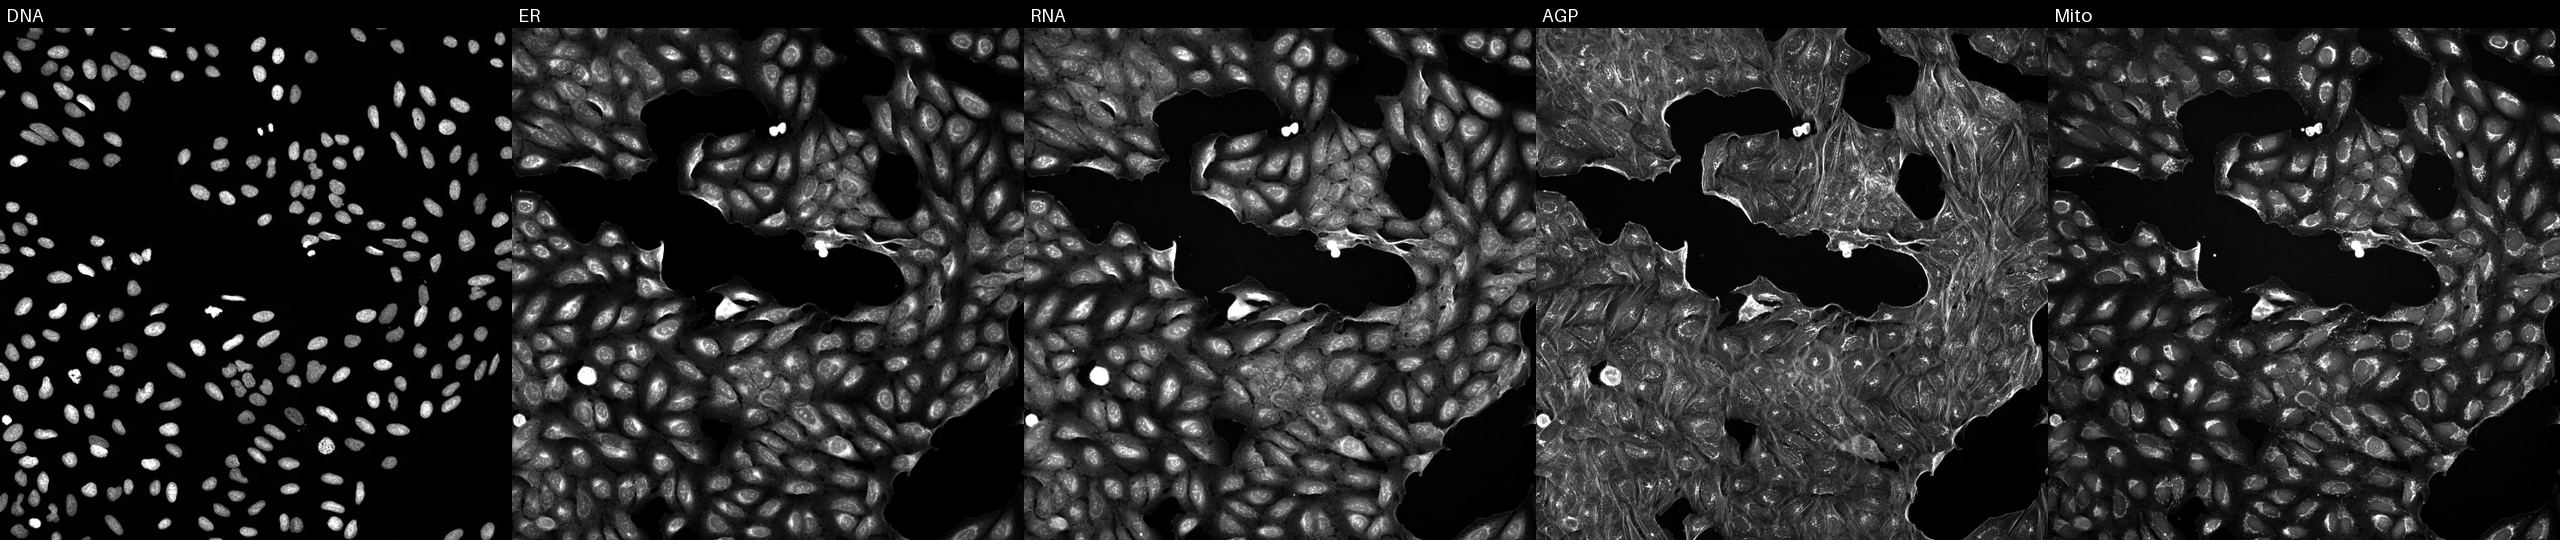
Channels (left→right): DNA, ER, RNA, AGP, and Mito. U2OS osteosarcoma cells treated with a small-molecule compound (InChIKey LQERMDXPGNOJCT-UHFFFAOYSA-N). Cell Painting assay, JUMP-CP dataset.